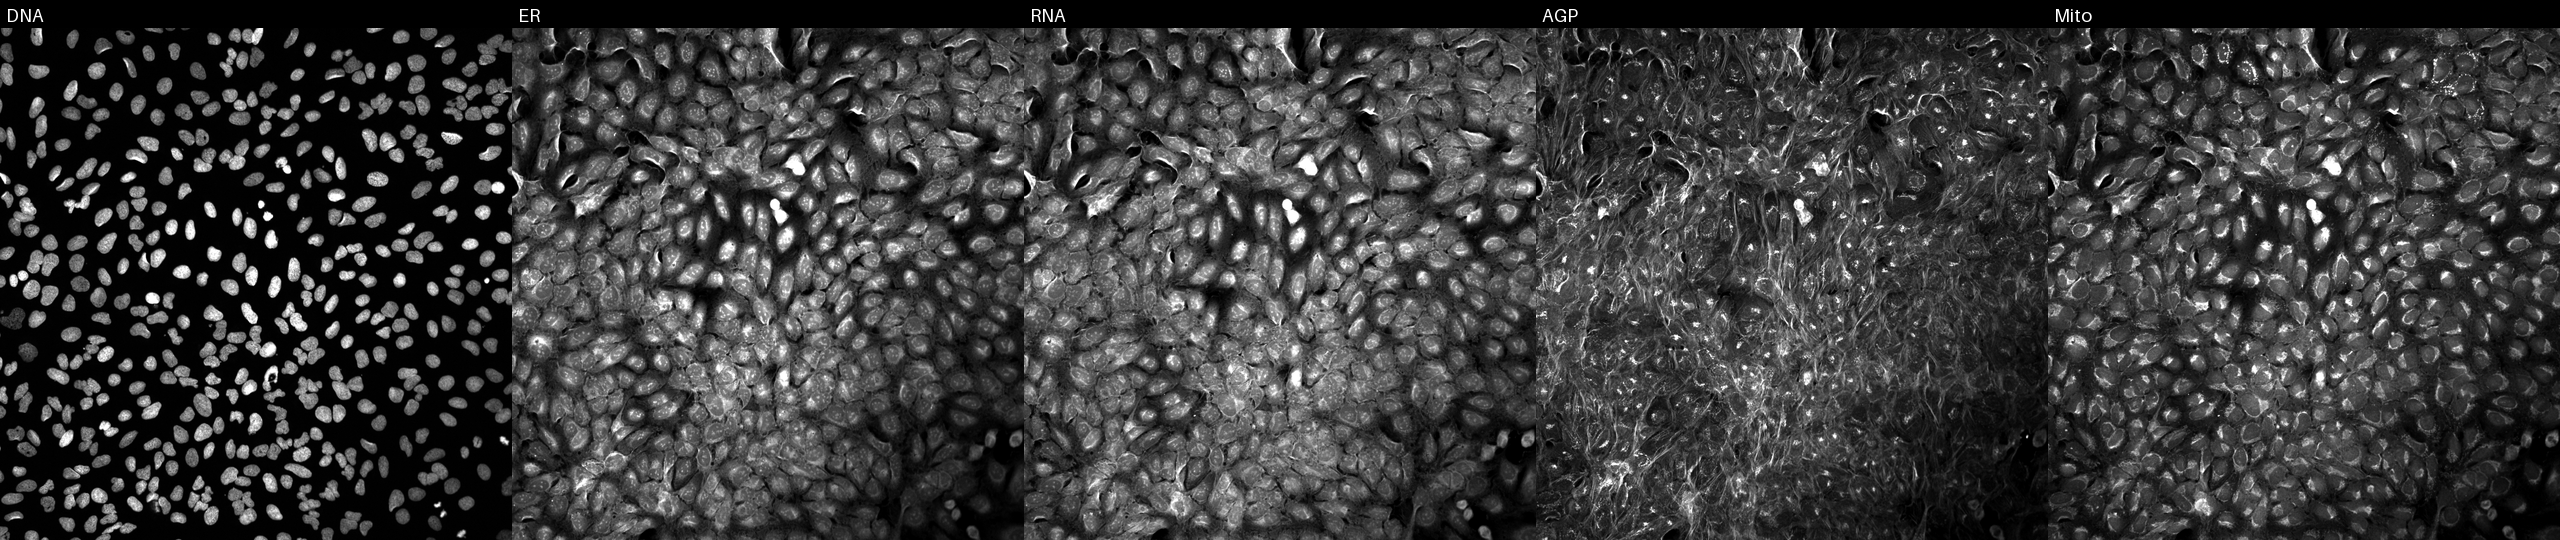
U2OS cells, Cell Painting assay, treated with a small-molecule compound. Panels show, left to right, DNA, ER, RNA, AGP, and Mito. Each panel is percentile-stretched 16-bit fluorescence. Source 5, plate APTJUM105, well M21.